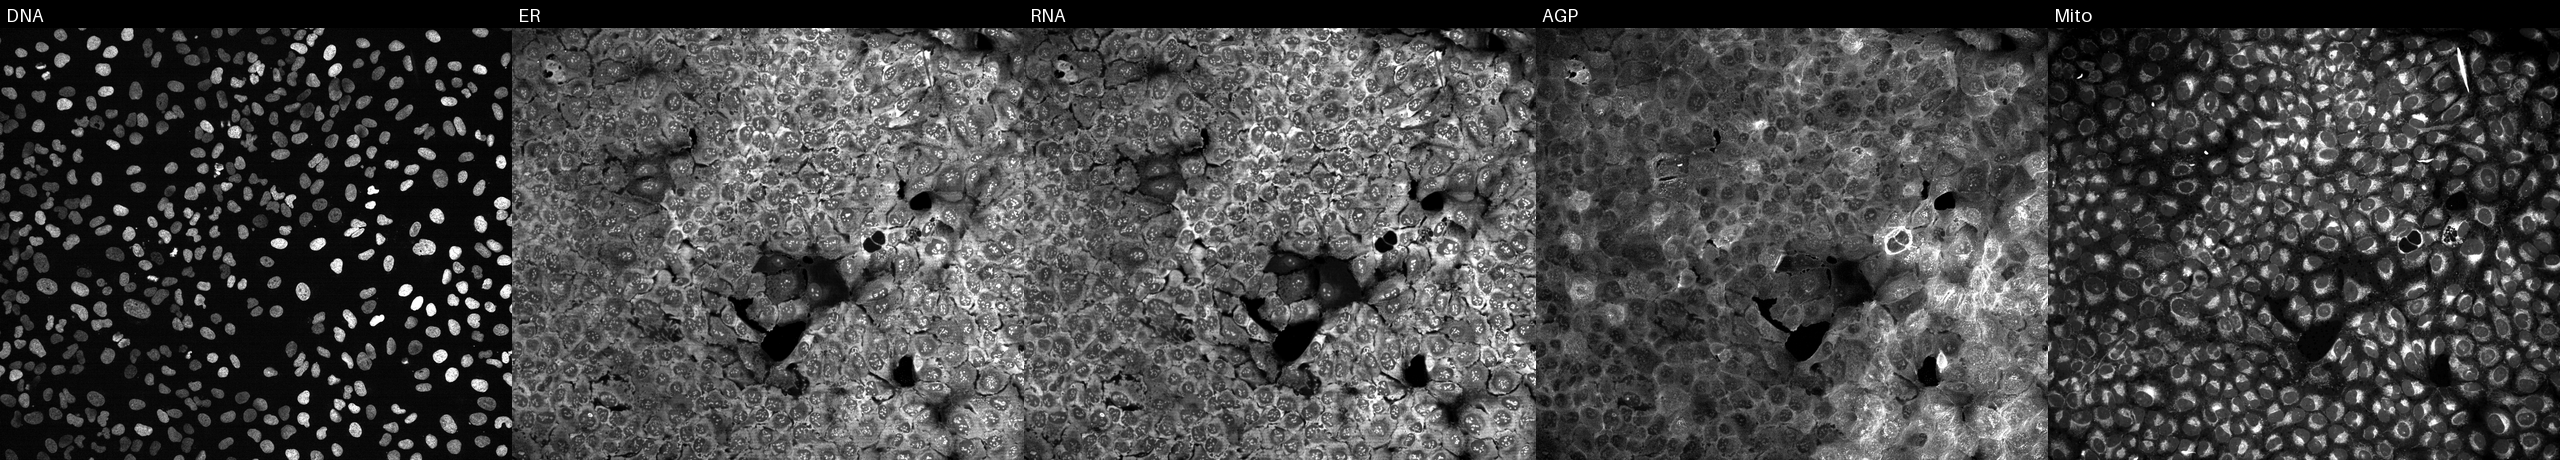
JUMP Cell Painting — CRISPR plate. U2OS cells CRISPR-edited to disrupt ACOT1. The five panels, left to right, show DNA (nuclei); ER (endoplasmic reticulum); RNA (nucleoli and cytoplasmic RNA); AGP (actin cytoskeleton, Golgi, and plasma membrane); Mito (mitochondria).